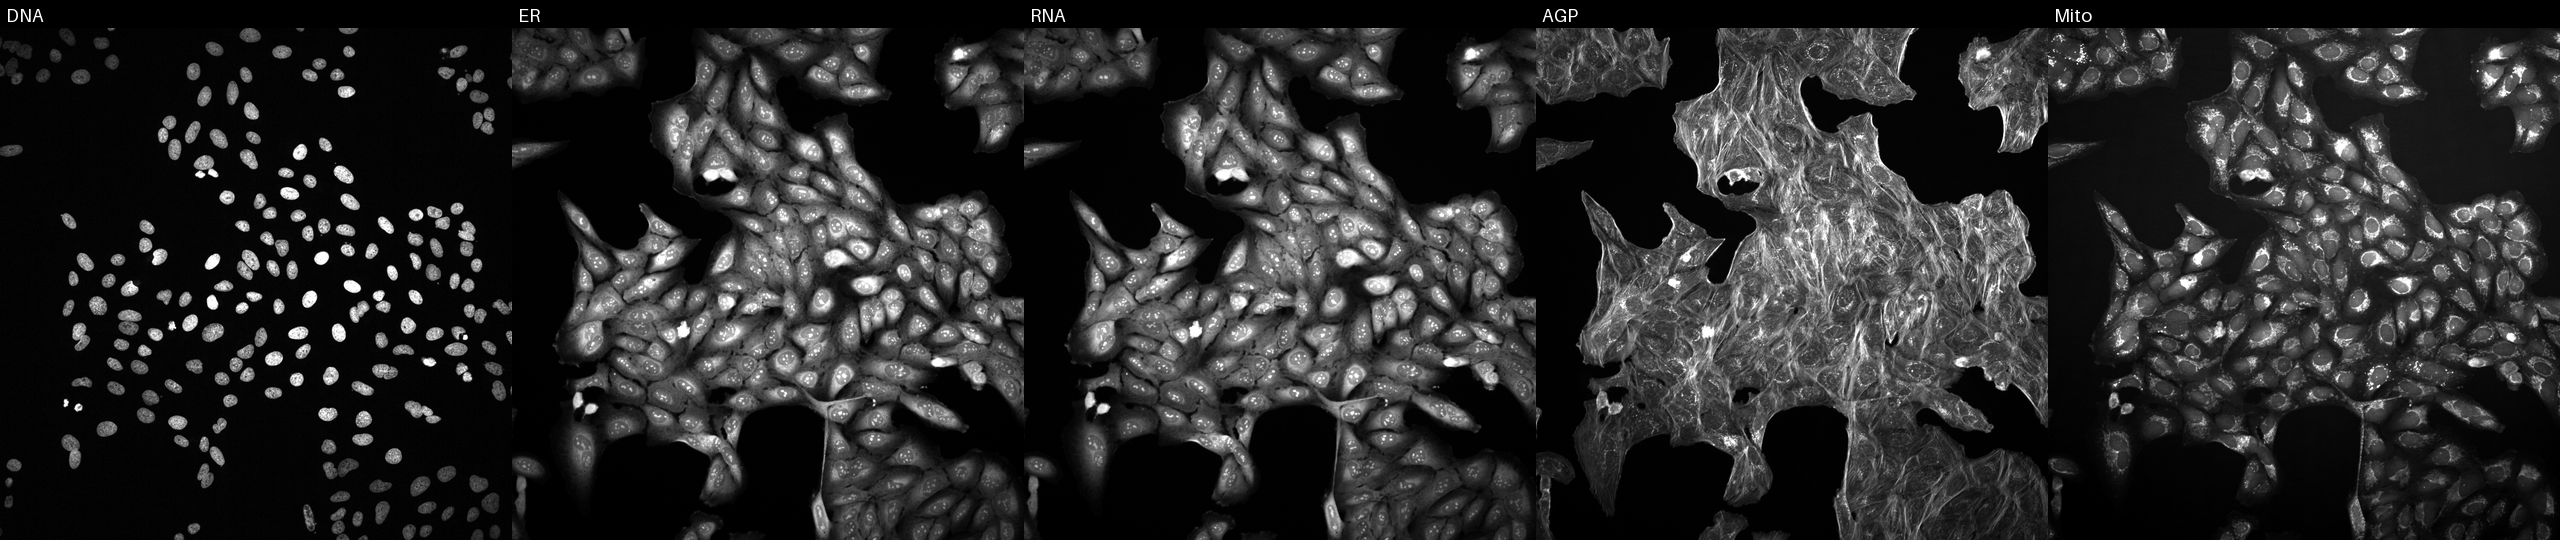
Five-channel Cell Painting image of U2OS cells perturbed with a small-molecule compound (InChIKey PHOGQKDIVUJGMJ-UHFFFAOYSA-N). Channels (left→right): Hoechst 33342, concanavalin A, SYTO 14, phalloidin and WGA, MitoTracker. Source 2, plate 1053597936, well P18.